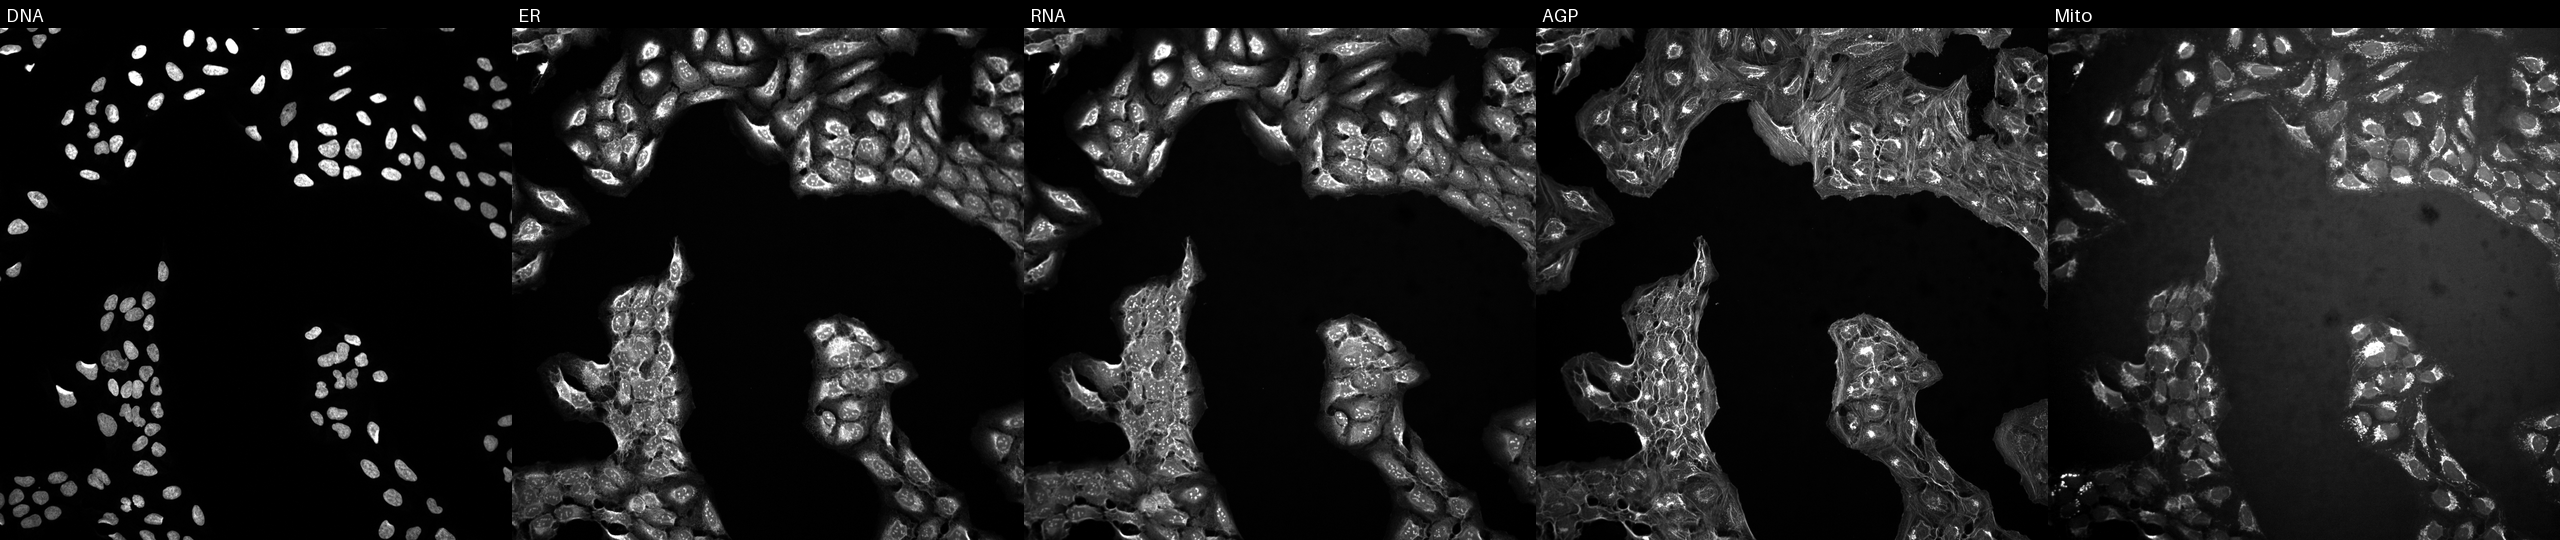
Five-channel Cell Painting image of U2OS cells in an empty control well (no perturbation) (JUMP id JCP2022_999999). Panels show, left to right, DNA, ER, RNA, AGP, and Mito.